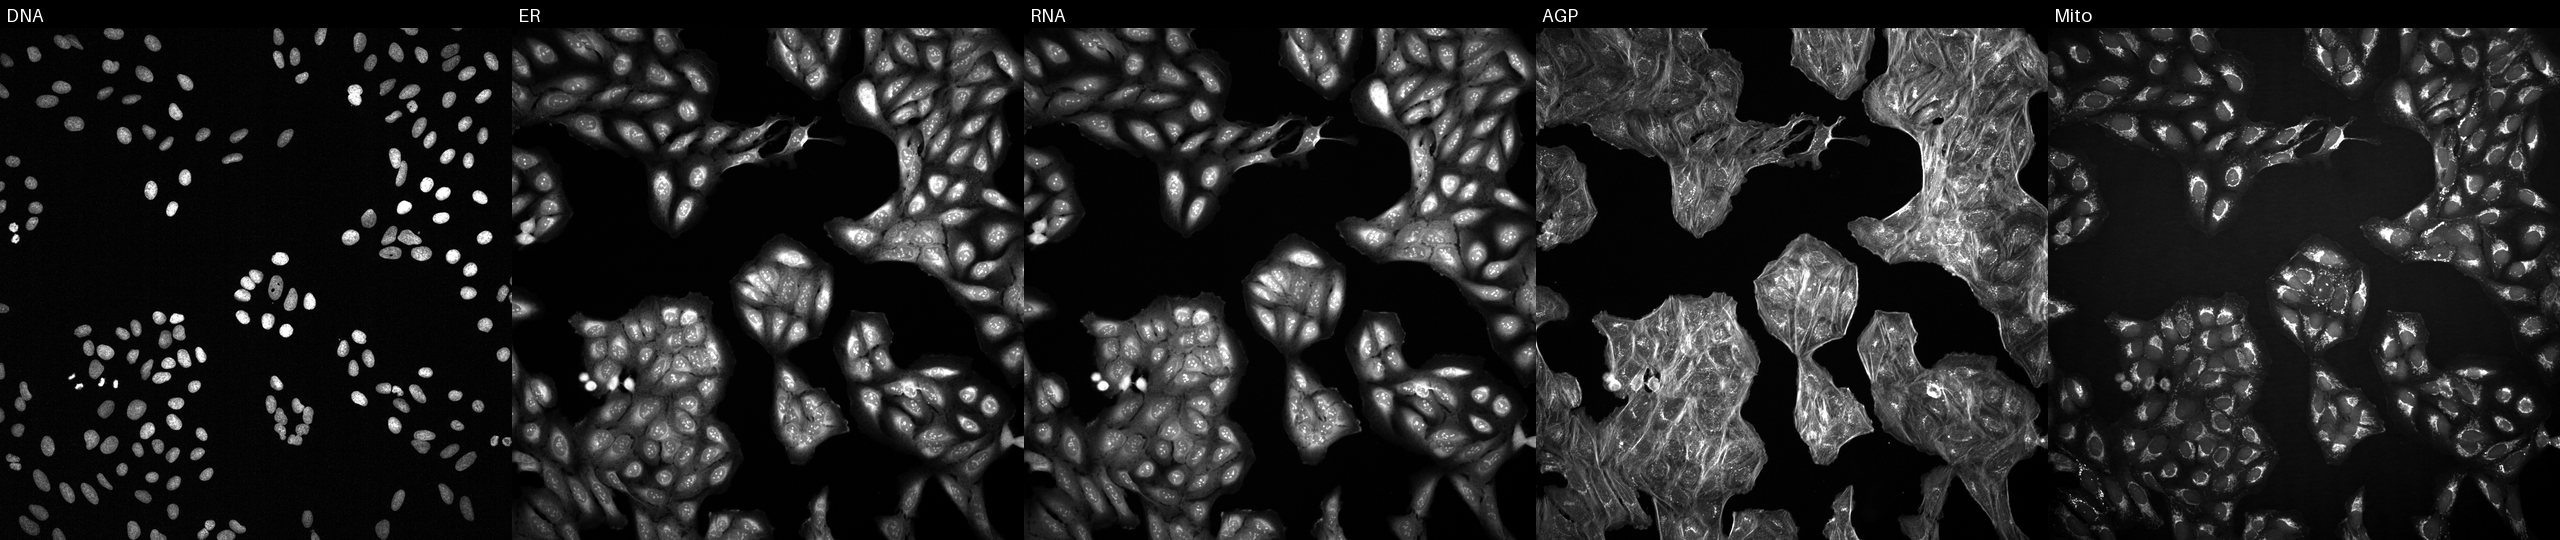
High-content fluorescence microscopy (Cell Painting). Cell line: U2OS. Perturbation: exposed to the positive-control compound aloxistatin. Channels (left→right): DNA, ER, RNA, AGP, and Mito.